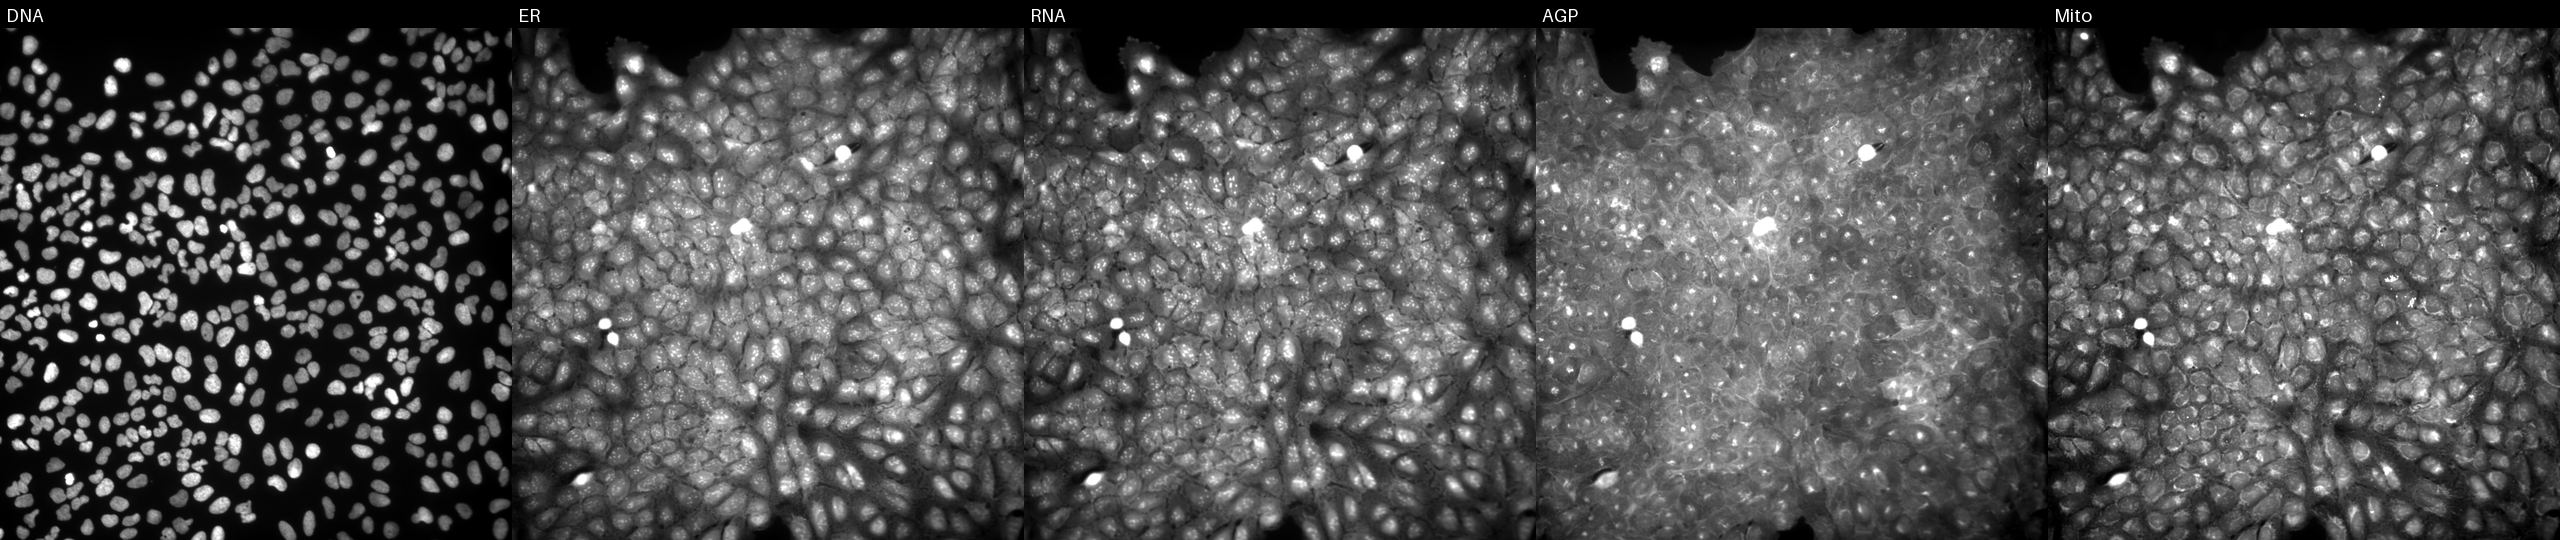
U2OS cells, Cell Painting assay, exposed to a small-molecule compound [SMILES: Cc1ccc2nsnc2c1NC(=O)c1ccc([N+](=O)[O-])cc1]. Panels show, left to right, DNA, ER, RNA, AGP, and Mito. Each panel is percentile-stretched 16-bit fluorescence.